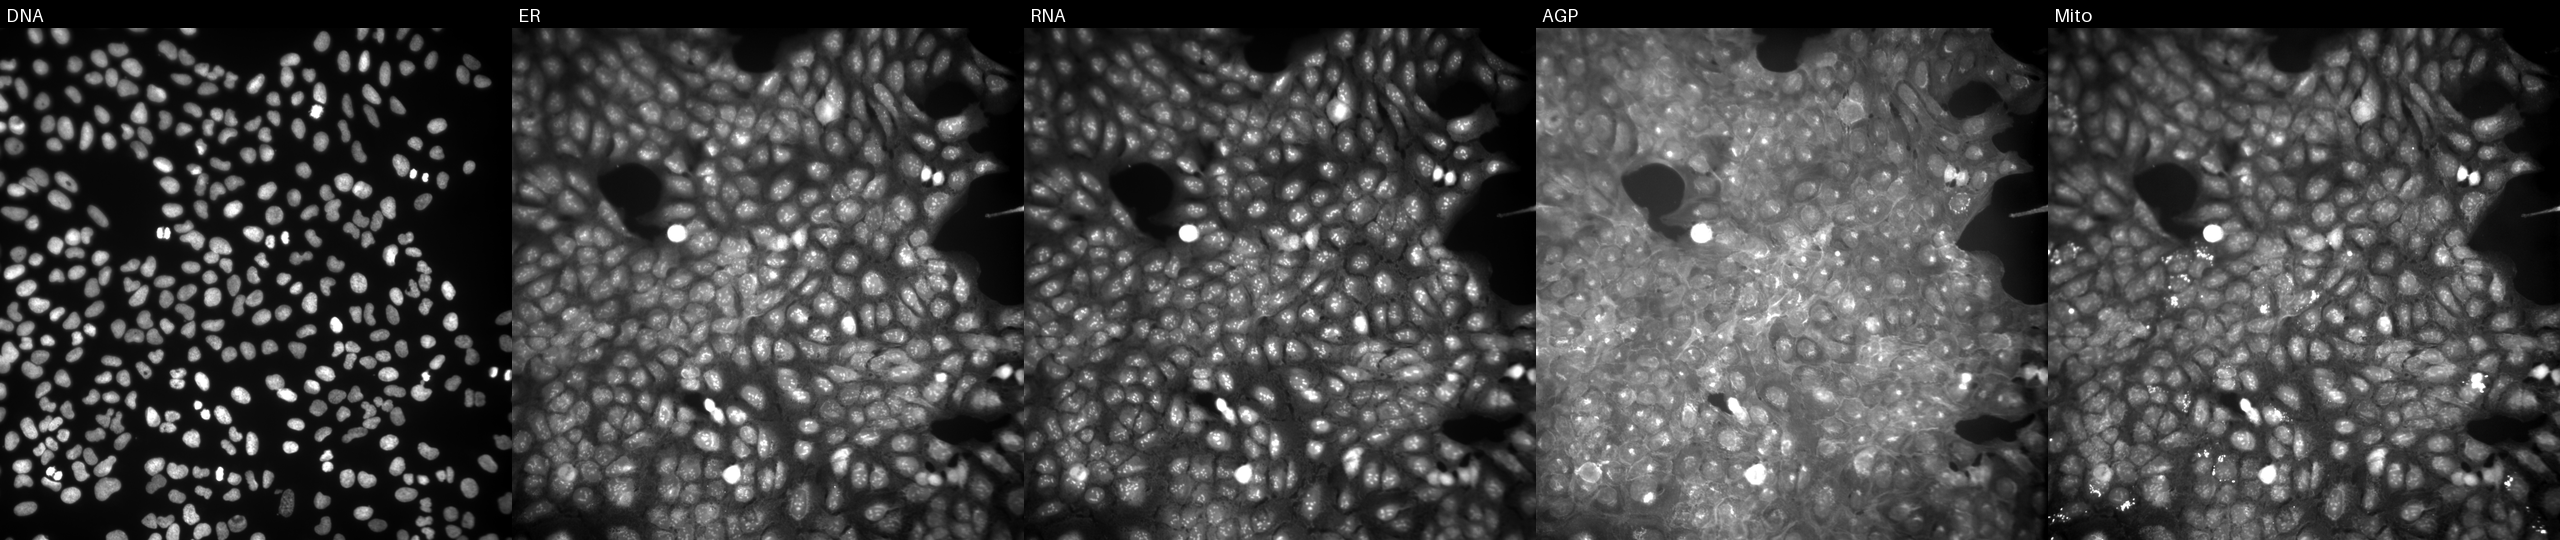
This image strip shows the five Cell Painting channels for a single field of U2OS cells perturbed with a small-molecule compound (InChIKey QZIGJPHBMDXUDU-UHFFFAOYSA-N) (JUMP id JCP2022_076864). From left to right: Hoechst 33342, concanavalin A, SYTO 14, phalloidin and WGA, MitoTracker.